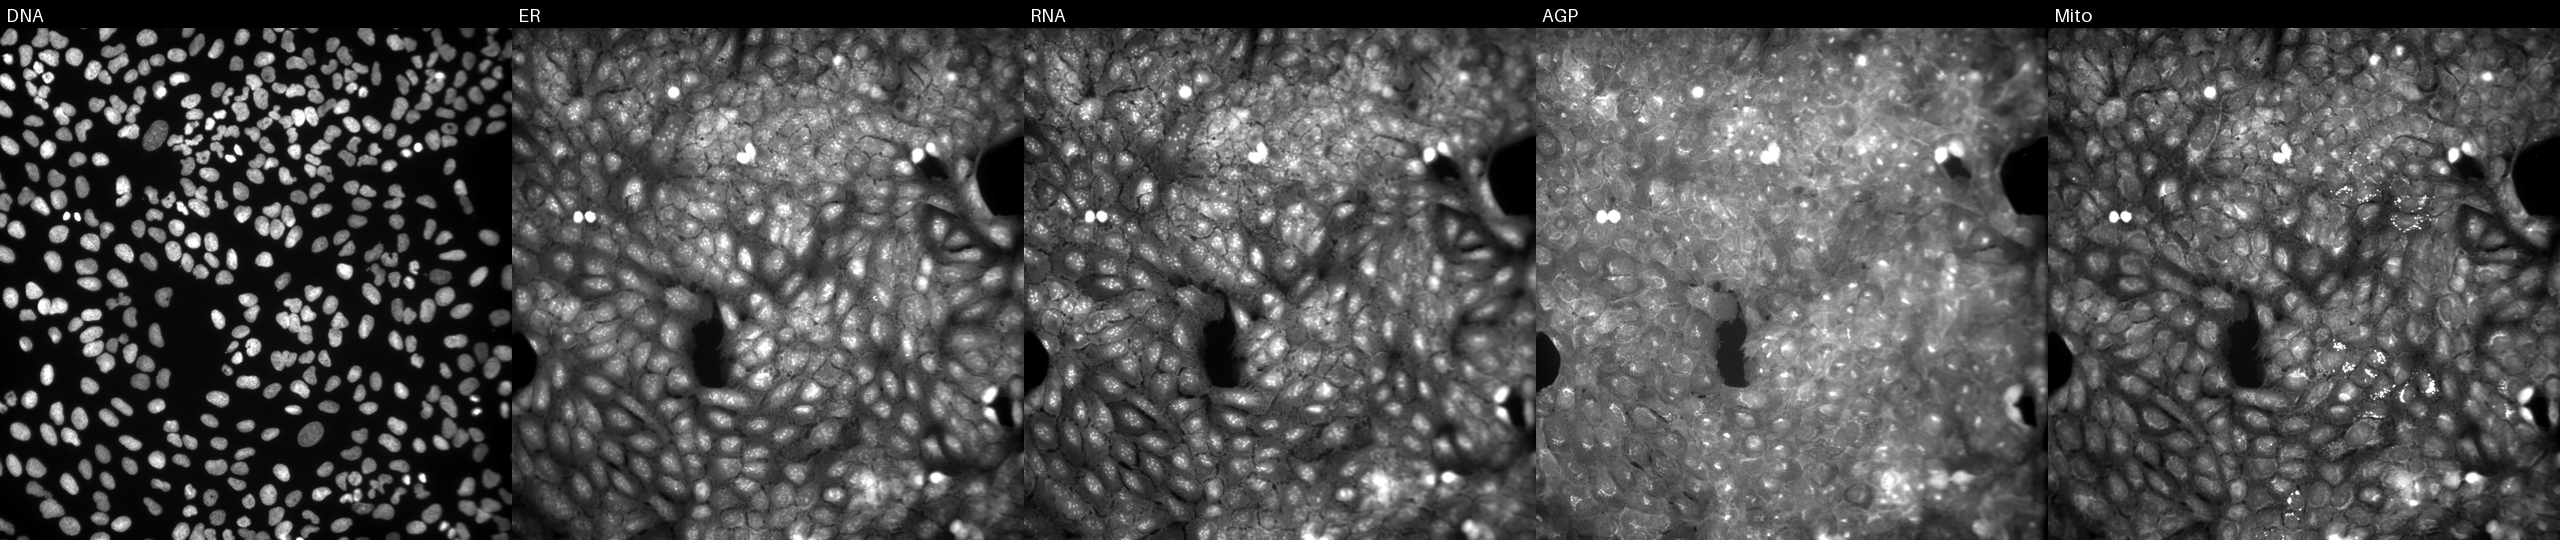
Panels show, left to right, DNA, ER, RNA, AGP, and Mito. U2OS osteosarcoma cells perturbed with a small-molecule compound [SMILES: COc1cc(NC(=O)Cn2c3ccccc3c(=O)c3ccccc32)cc(OC)c1OC] (JUMP id JCP2022_083946). Cell Painting assay, JUMP-CP dataset.